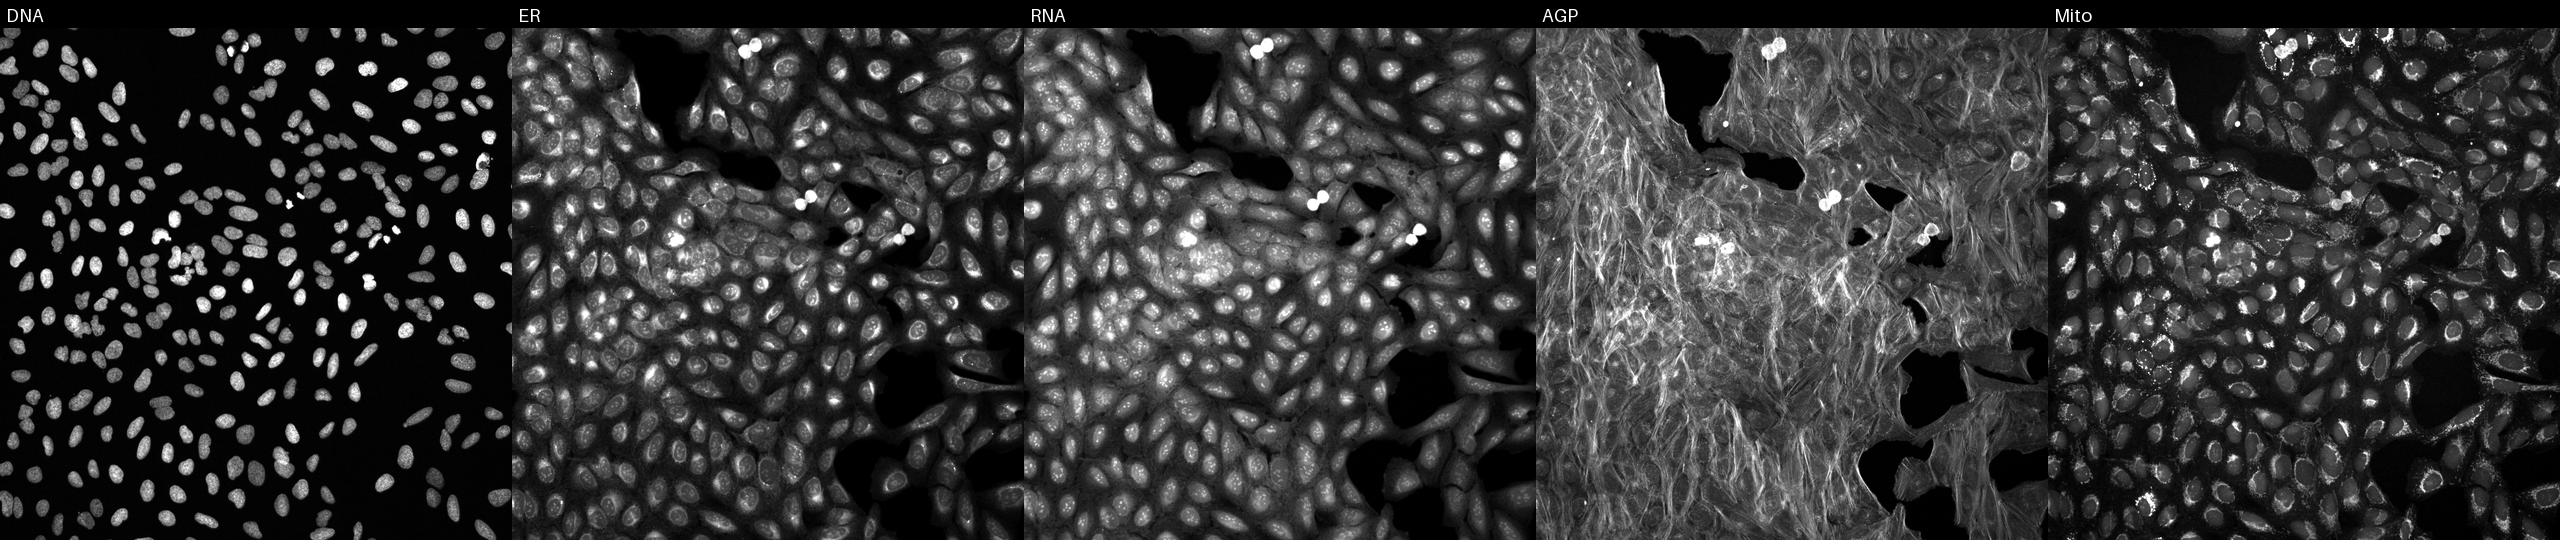
JUMP Cell Painting — TARGET2 plate. U2OS cells treated with DMSO vehicle only (negative control). Channels (left→right): DNA (nuclei); ER (endoplasmic reticulum); RNA (nucleoli and cytoplasmic RNA); AGP (actin cytoskeleton, Golgi, and plasma membrane); Mito (mitochondria).